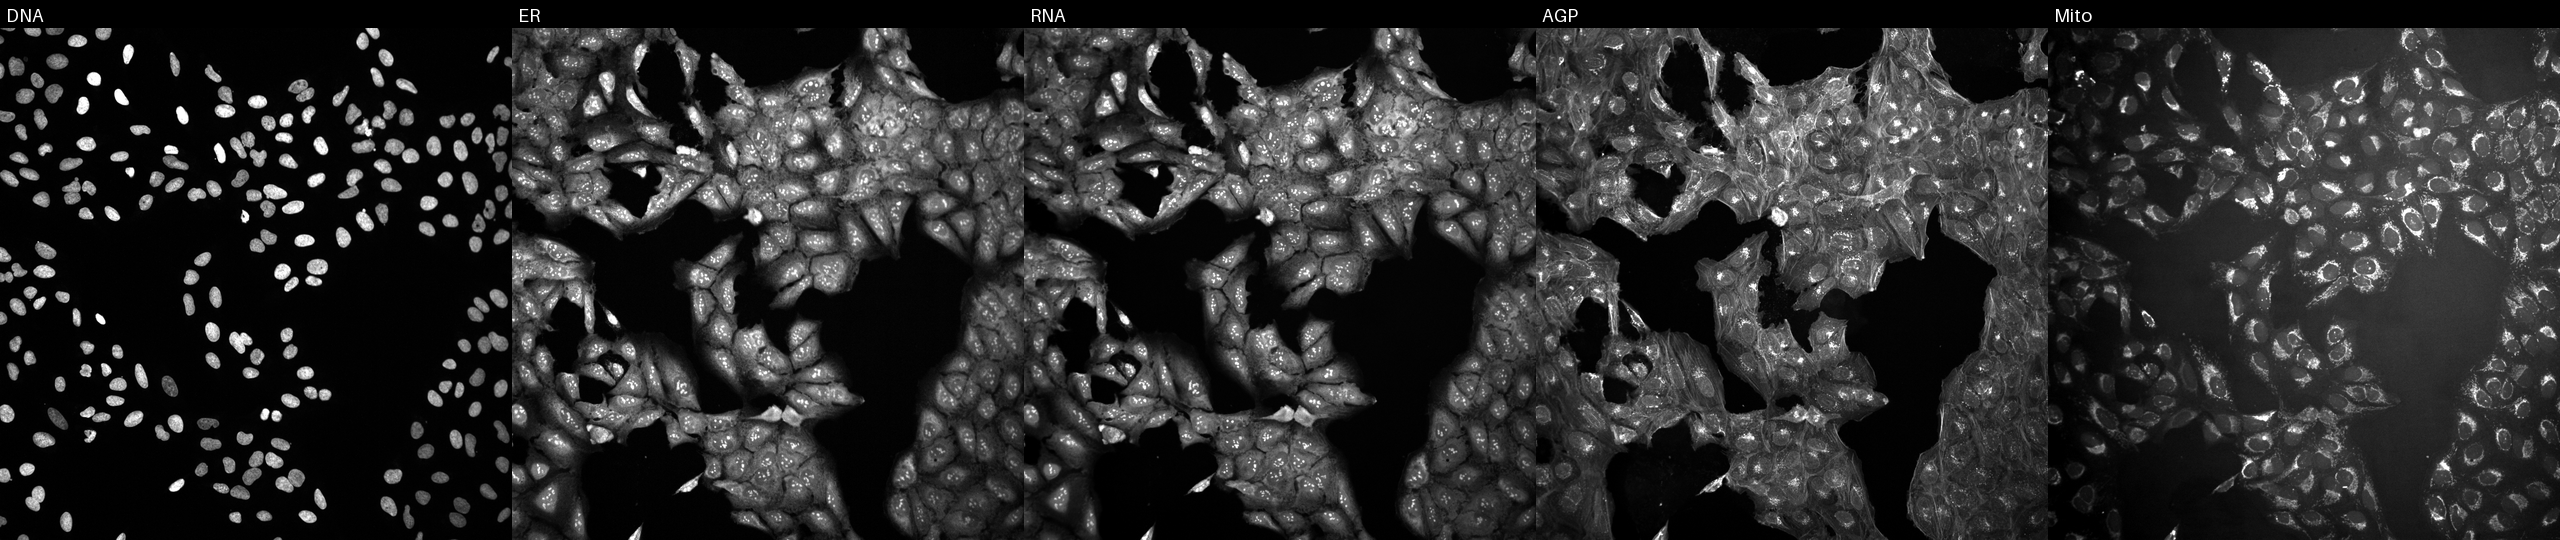
Five-channel Cell Painting image of U2OS cells in an empty control well (no perturbation). Channels (left→right): DNA (nuclei); ER (endoplasmic reticulum); RNA (nucleoli and cytoplasmic RNA); AGP (actin cytoskeleton, Golgi, and plasma membrane); Mito (mitochondria).